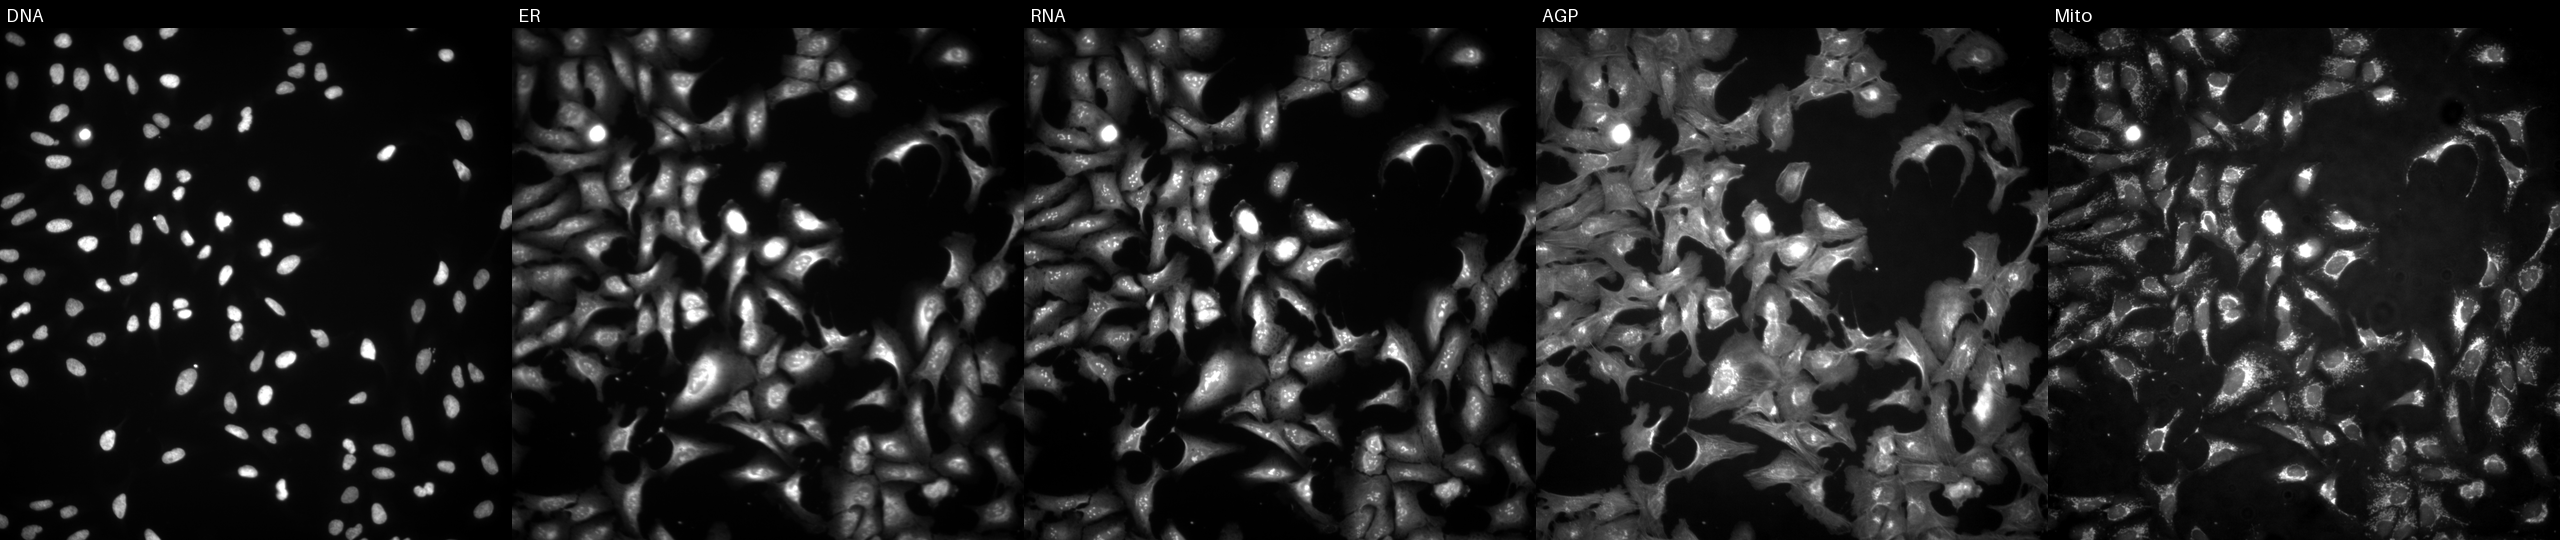
U2OS cells, Cell Painting assay, with HLA-A overexpressed (ORF) (JUMP id JCP2022_910135). The five panels, left to right, show DNA, ER, RNA, AGP, and Mito. Each panel is percentile-stretched 16-bit fluorescence.